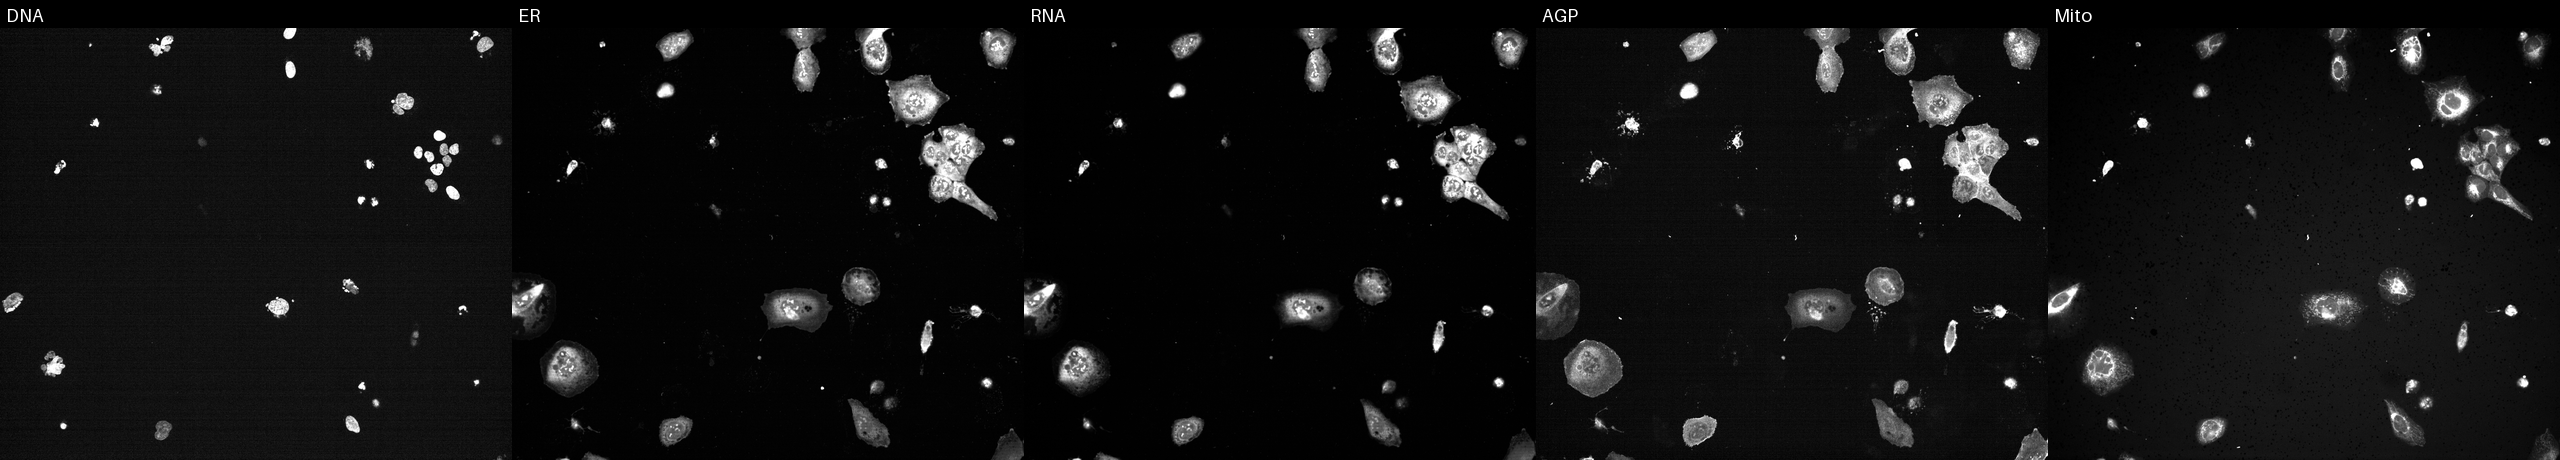
High-content fluorescence microscopy (Cell Painting). Cell line: U2OS. Perturbation: with PLK1 knocked out by CRISPR (positive control) (JUMP id JCP2022_805264). From left to right: DNA, ER, RNA, AGP, and Mito. Source 13, plate CP-CC9-R2-02, well A23.